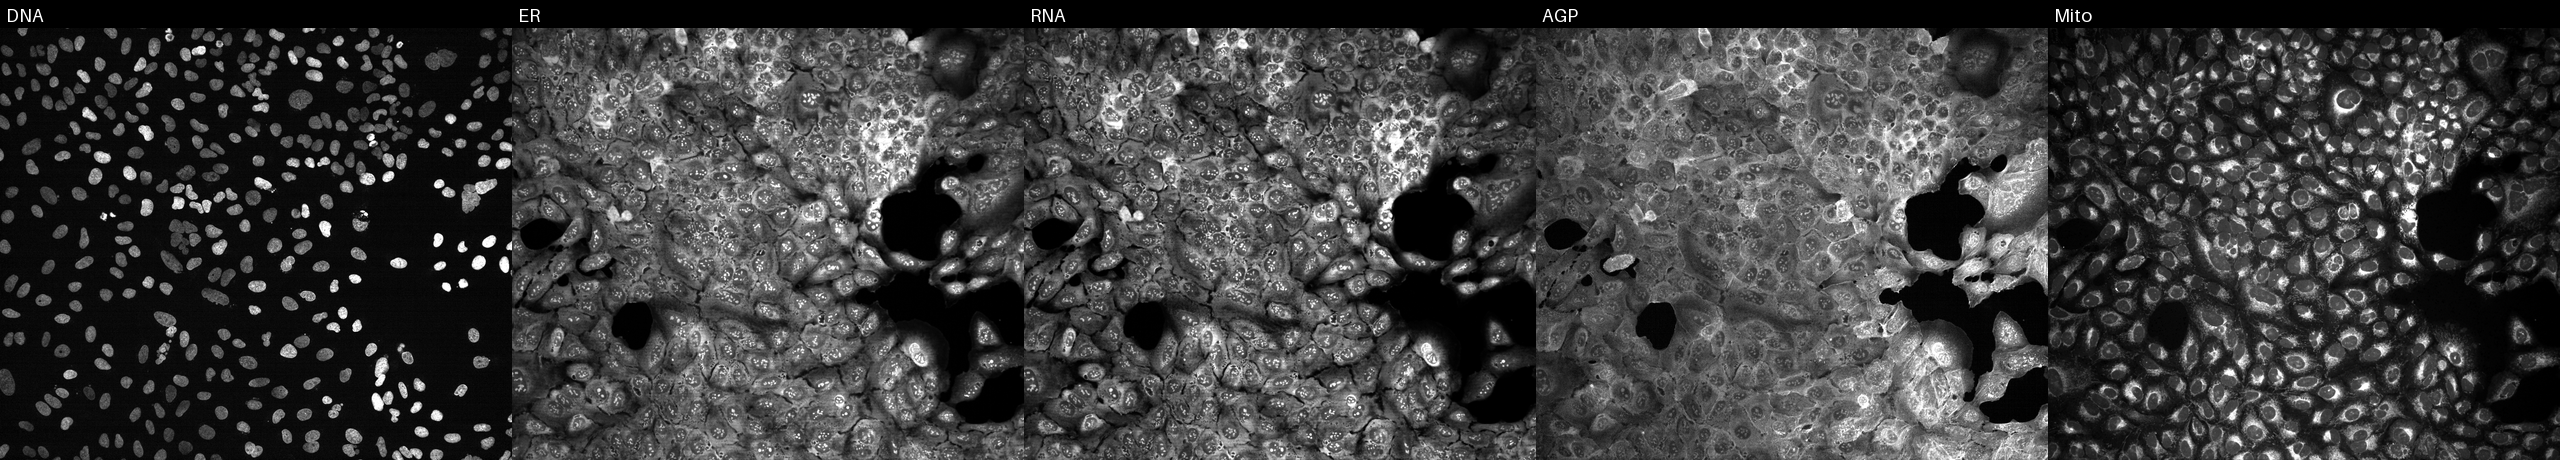
From left to right: DNA (nuclei); ER (endoplasmic reticulum); RNA (nucleoli and cytoplasmic RNA); AGP (actin cytoskeleton, Golgi, and plasma membrane); Mito (mitochondria). U2OS osteosarcoma cells CRISPR-edited to disrupt ST3GAL4. Cell Painting assay, JUMP-CP dataset. Source 13, plate CP-CC9-R3-02, well A07.